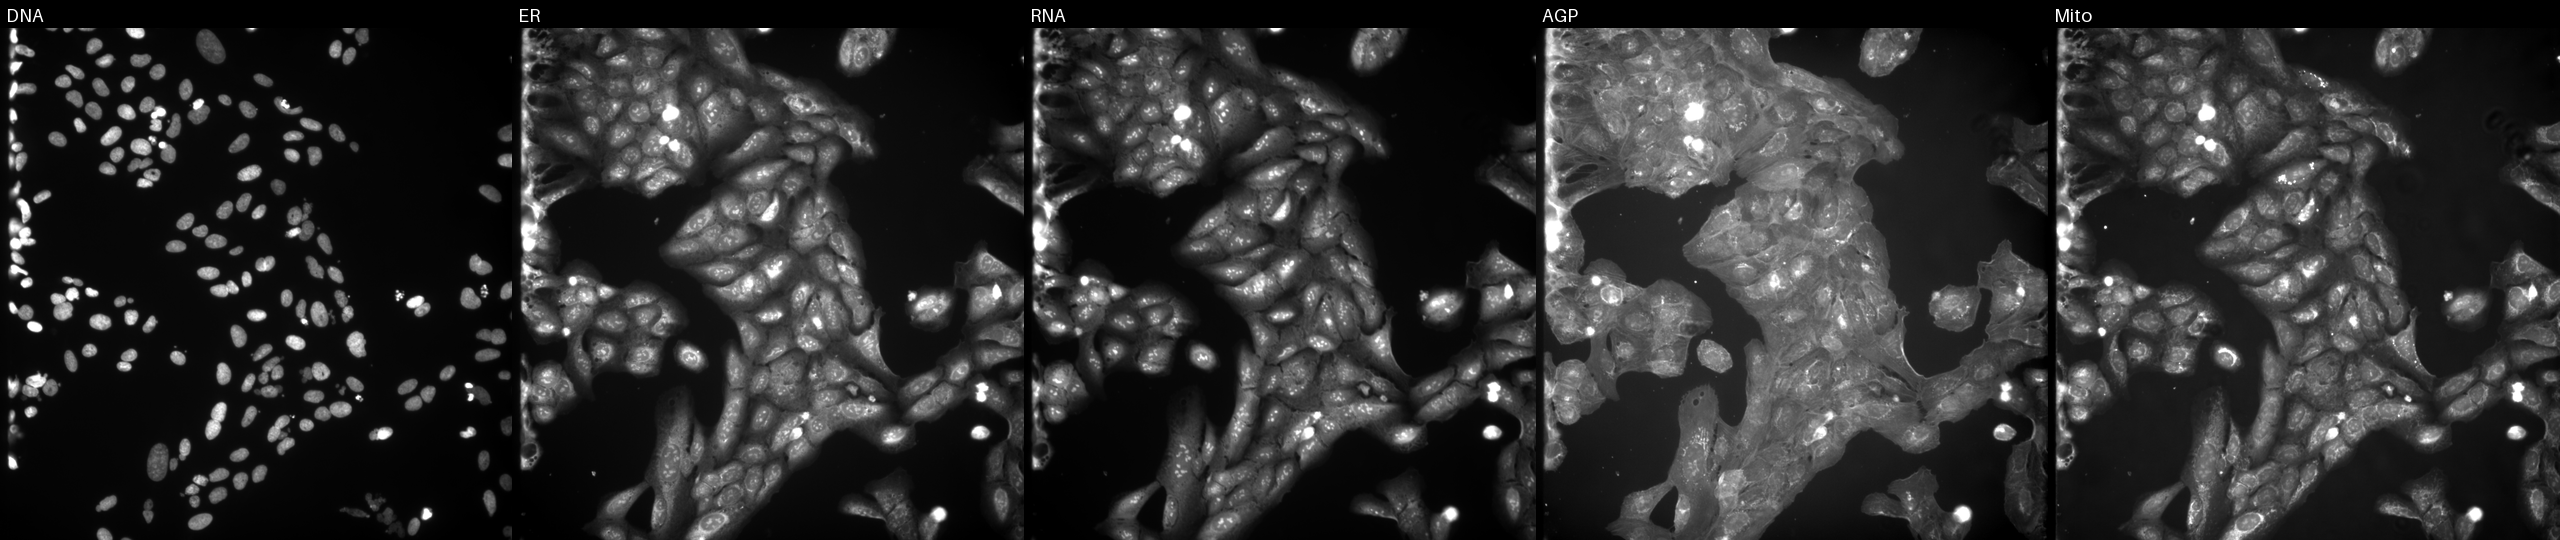
Five-channel Cell Painting image of U2OS cells exposed to a small-molecule compound (InChIKey RKJVXMKEAVMWHX-UHFFFAOYSA-N) (JUMP id JCP2022_078939). Channels (left→right): DNA, ER, RNA, AGP, and Mito.